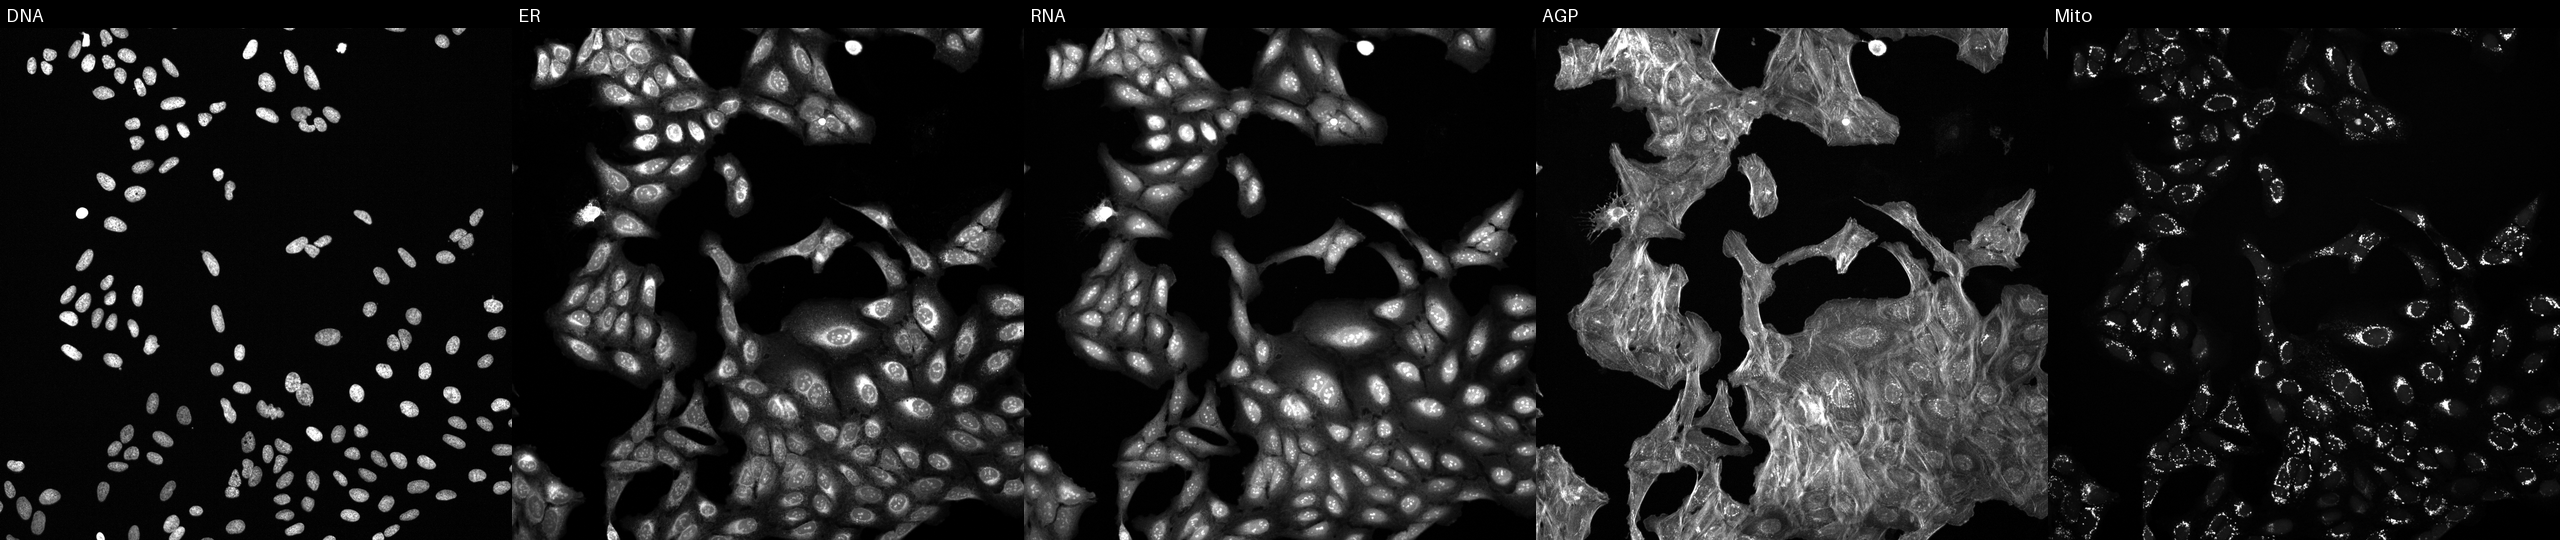
High-content fluorescence microscopy (Cell Painting). Cell line: U2OS. Perturbation: perturbed with a small-molecule compound (InChIKey WGZOTBUYUFBEPZ-UHFFFAOYSA-N) (JUMP id JCP2022_098688). Panels show, left to right, DNA (nuclei); ER (endoplasmic reticulum); RNA (nucleoli and cytoplasmic RNA); AGP (actin cytoskeleton, Golgi, and plasma membrane); Mito (mitochondria).